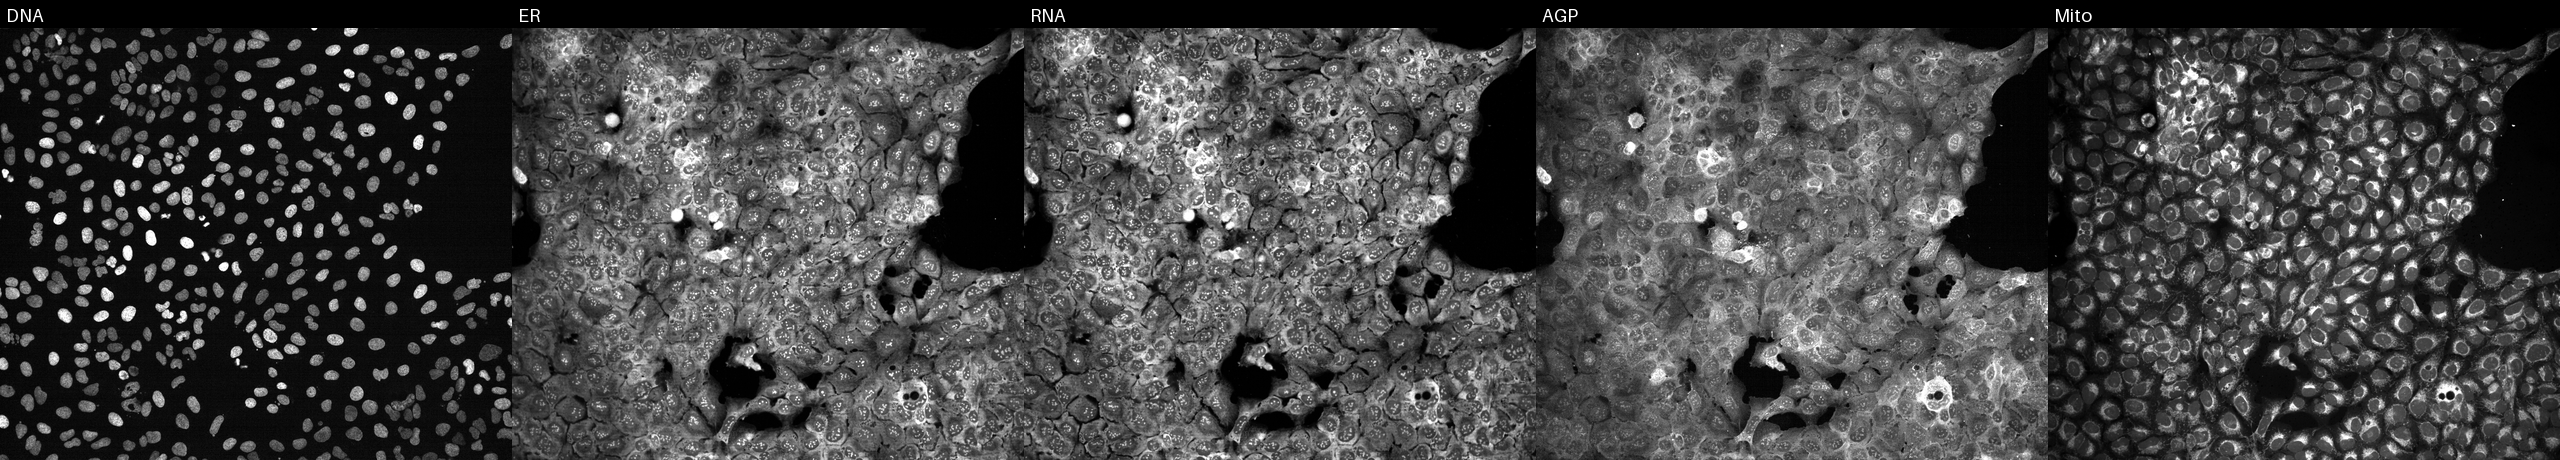
High-content fluorescence microscopy (Cell Painting). Cell line: U2OS. Perturbation: CRISPR-edited to disrupt GNAI2. The five panels, left to right, show DNA (nuclei); ER (endoplasmic reticulum); RNA (nucleoli and cytoplasmic RNA); AGP (actin cytoskeleton, Golgi, and plasma membrane); Mito (mitochondria). Source 13, plate CP-CC9-R4-03, well K16.